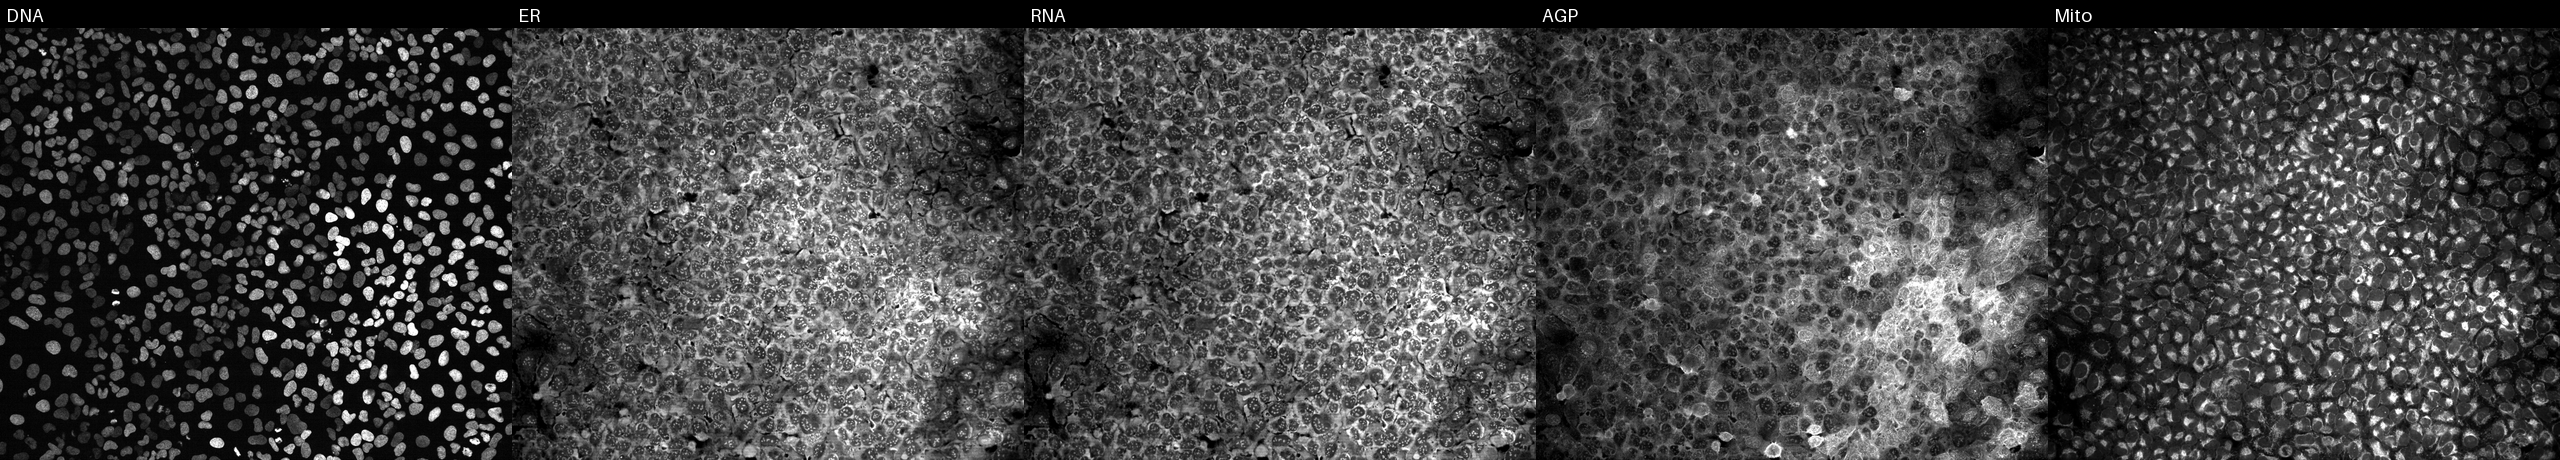
Five-channel Cell Painting image of U2OS cells with no CRISPR guide (negative control). From left to right: DNA (nuclei); ER (endoplasmic reticulum); RNA (nucleoli and cytoplasmic RNA); AGP (actin cytoskeleton, Golgi, and plasma membrane); Mito (mitochondria). Source 13, plate CP-CC9-R4-03, well B02.